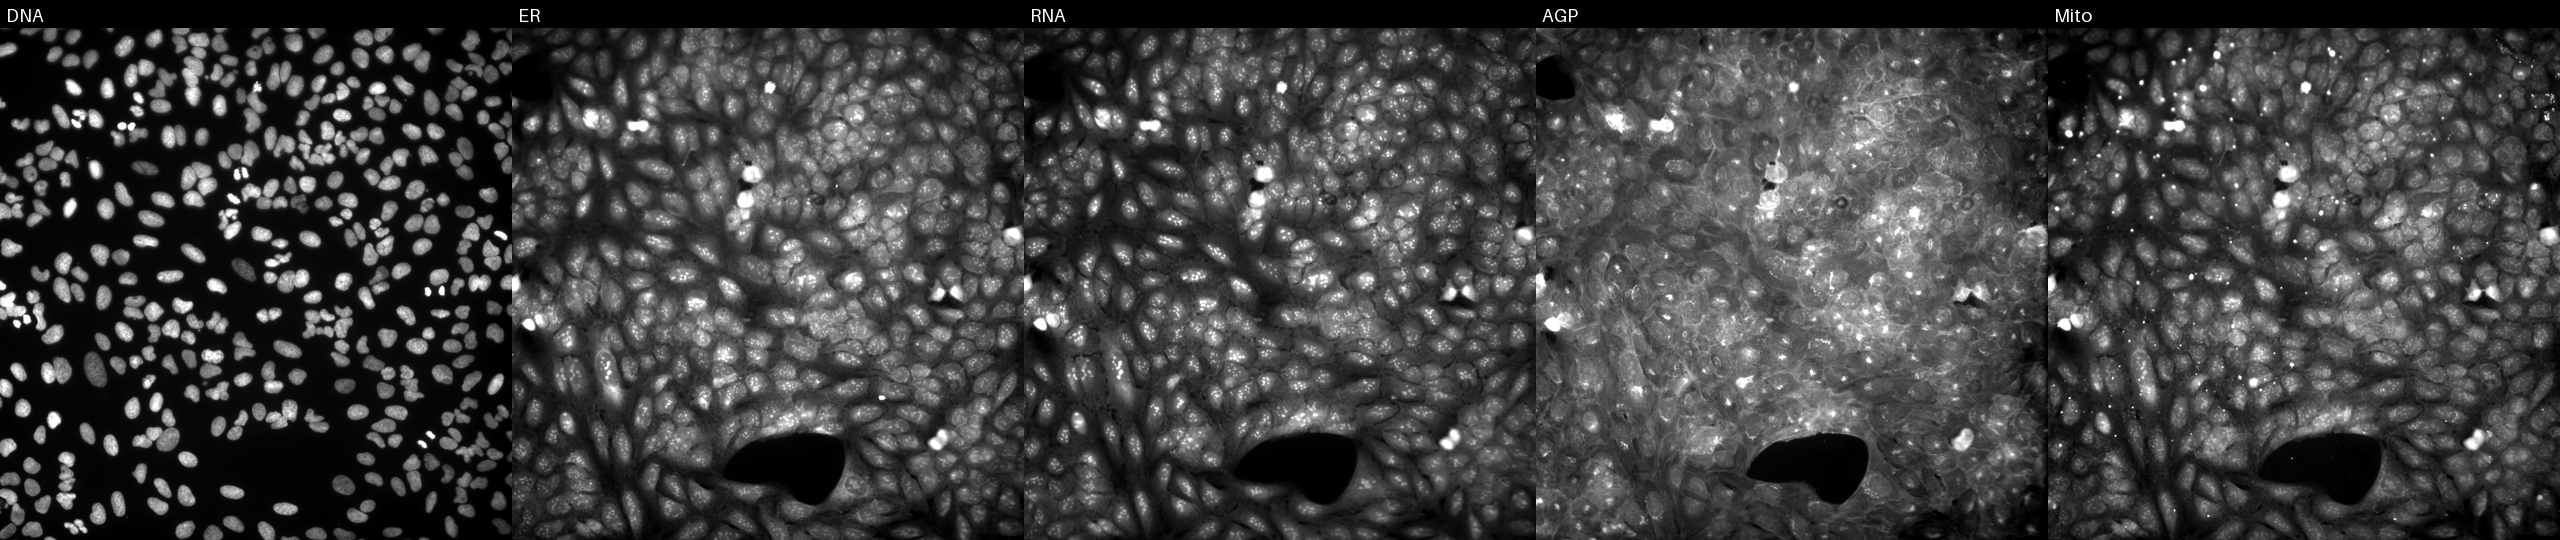
U2OS cells, Cell Painting assay, perturbed with a small-molecule compound (InChIKey DDYDDAVBYMTKTM-UHFFFAOYSA-N) [SMILES: O=C(O)CSc1nc2cc(Cl)ccc2s1] (JUMP id JCP2022_015290). From left to right: Hoechst 33342, concanavalin A, SYTO 14, phalloidin and WGA, MitoTracker. Each panel is percentile-stretched 16-bit fluorescence.